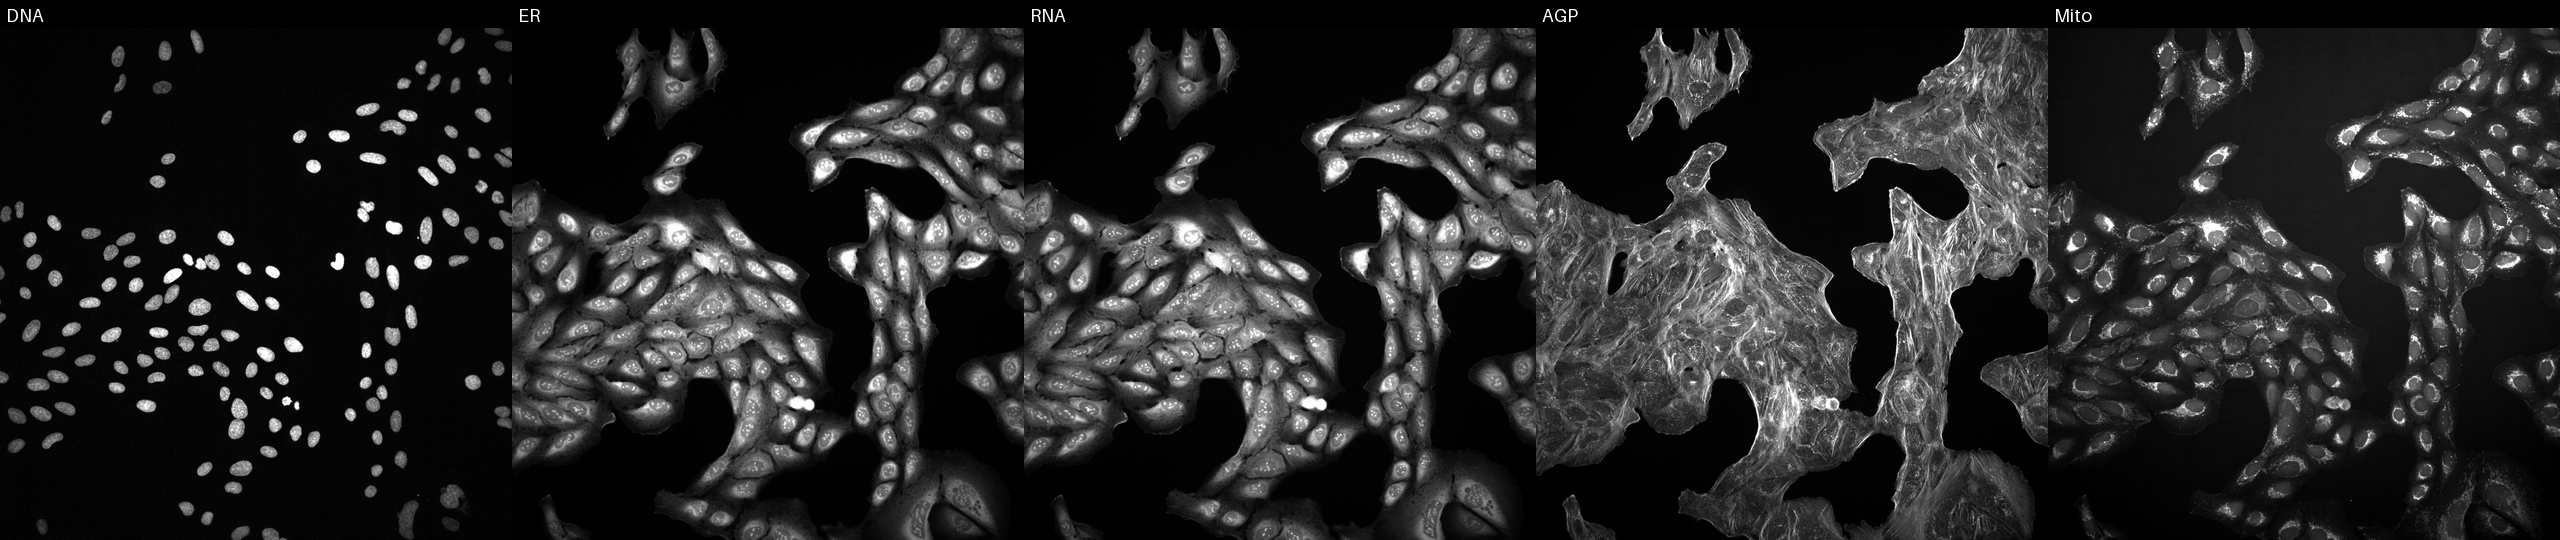
Panels show, left to right, Hoechst 33342, concanavalin A, SYTO 14, phalloidin and WGA, MitoTracker. U2OS osteosarcoma cells exposed to a small-molecule compound (InChIKey WRLVHADVOGFZOZ-UHFFFAOYSA-N) [SMILES: CCOc1ccccc1N=Nc1c(C)[nH]n(-c2nc(-c3ccccc3)cs2)c1=O] (JUMP id JCP2022_100688). Cell Painting assay, JUMP-CP dataset. Source 2, plate 1053597936, well F18.